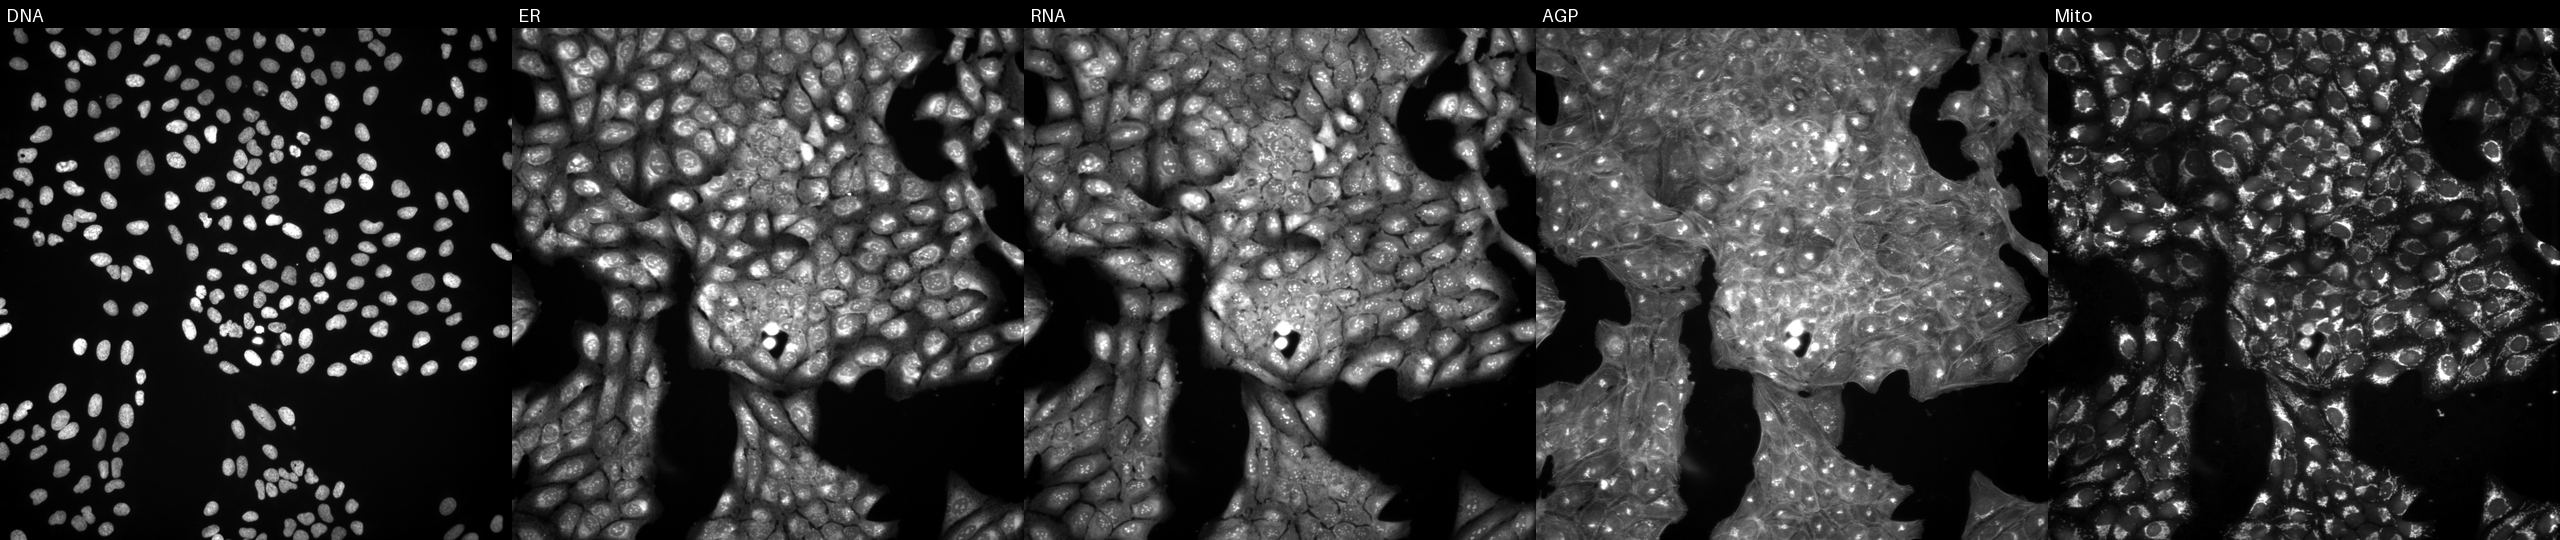
Five-channel Cell Painting image of U2OS cells exposed to DMSO alone as a negative control. The five panels, left to right, show DNA, ER, RNA, AGP, and Mito.